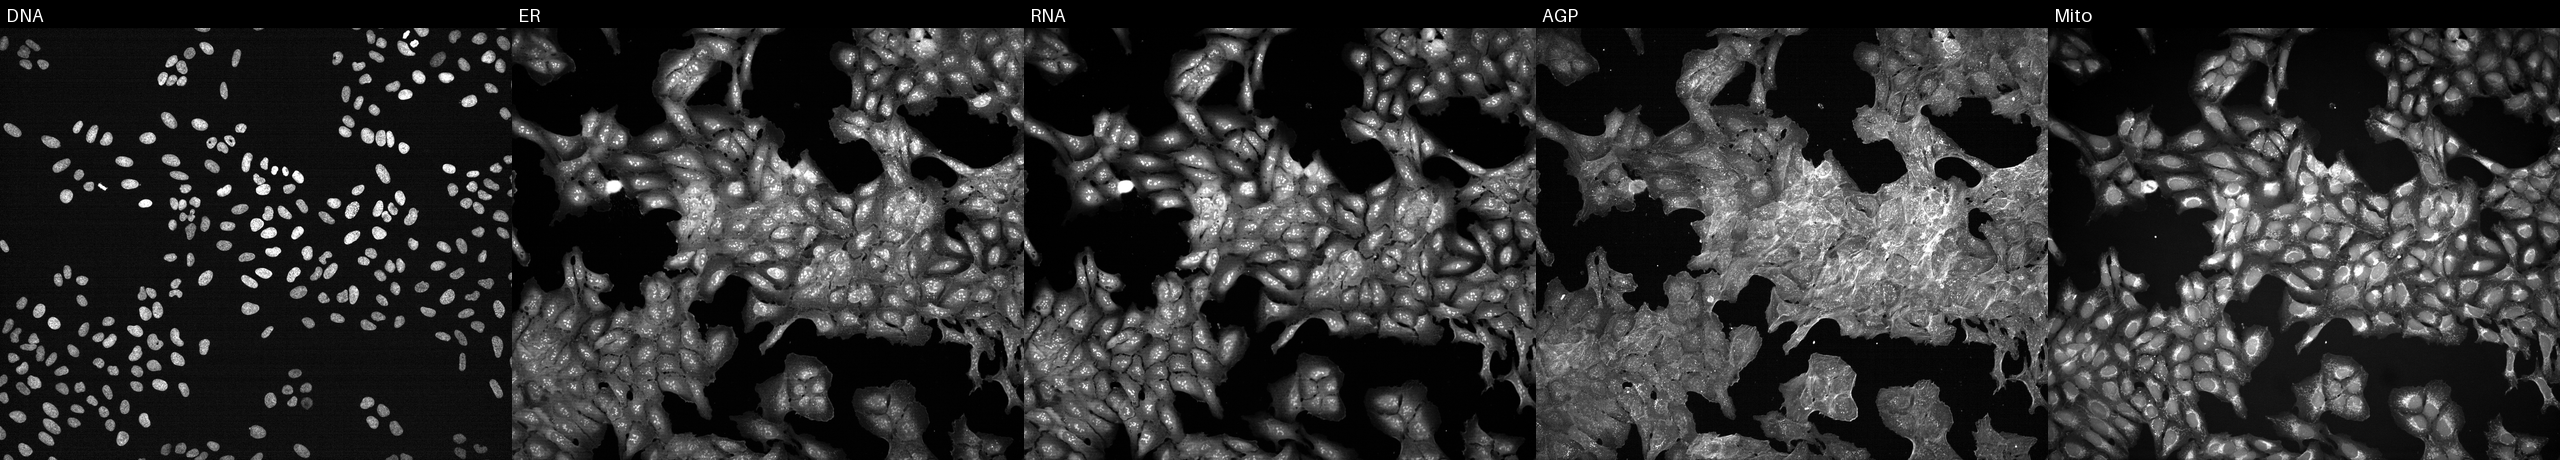
U2OS cells, Cell Painting assay, exposed to a small-molecule compound (JUMP id JCP2022_044972). Channels (left→right): DNA (nuclei); ER (endoplasmic reticulum); RNA (nucleoli and cytoplasmic RNA); AGP (actin cytoskeleton, Golgi, and plasma membrane); Mito (mitochondria). Each panel is percentile-stretched 16-bit fluorescence. Source 7, plate CP2-SC1-25, well O16.